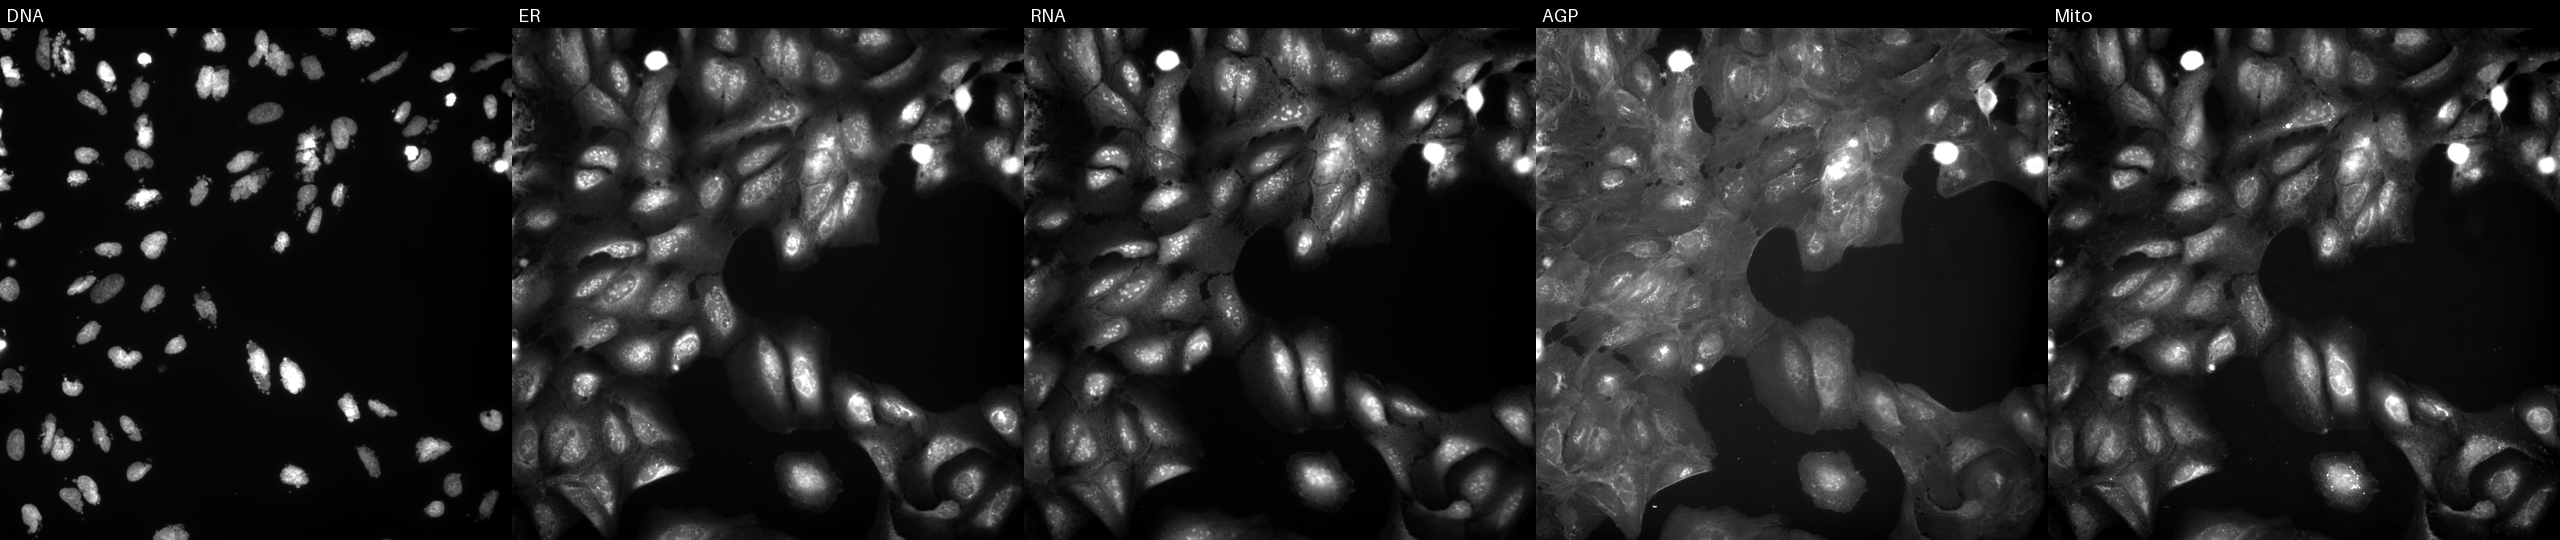
U2OS cells, Cell Painting assay, treated with AMG900 (positive-control compound) (JUMP id JCP2022_037716). From left to right: DNA (nuclei); ER (endoplasmic reticulum); RNA (nucleoli and cytoplasmic RNA); AGP (actin cytoskeleton, Golgi, and plasma membrane); Mito (mitochondria). Each panel is percentile-stretched 16-bit fluorescence. Source 9, plate GR00003381, well J25.